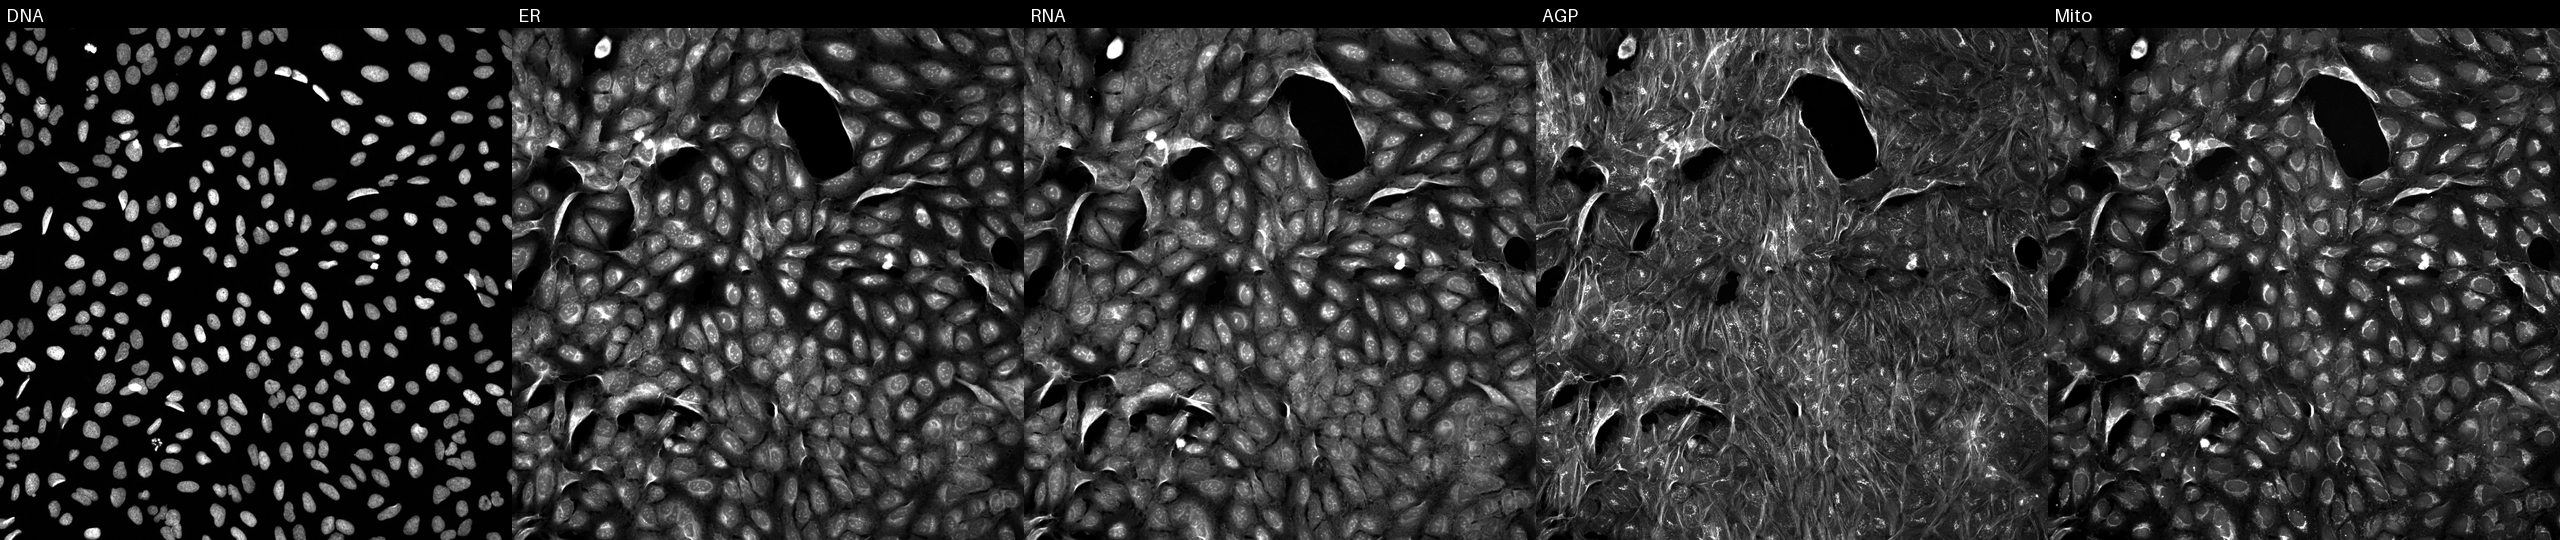
JUMP Cell Painting — TARGET2 plate. U2OS cells perturbed with a small-molecule compound (InChIKey SNICXCGAKADSCV-UHFFFAOYSA-N) (JUMP id JCP2022_084364). From left to right: DNA (nuclei); ER (endoplasmic reticulum); RNA (nucleoli and cytoplasmic RNA); AGP (actin cytoskeleton, Golgi, and plasma membrane); Mito (mitochondria).